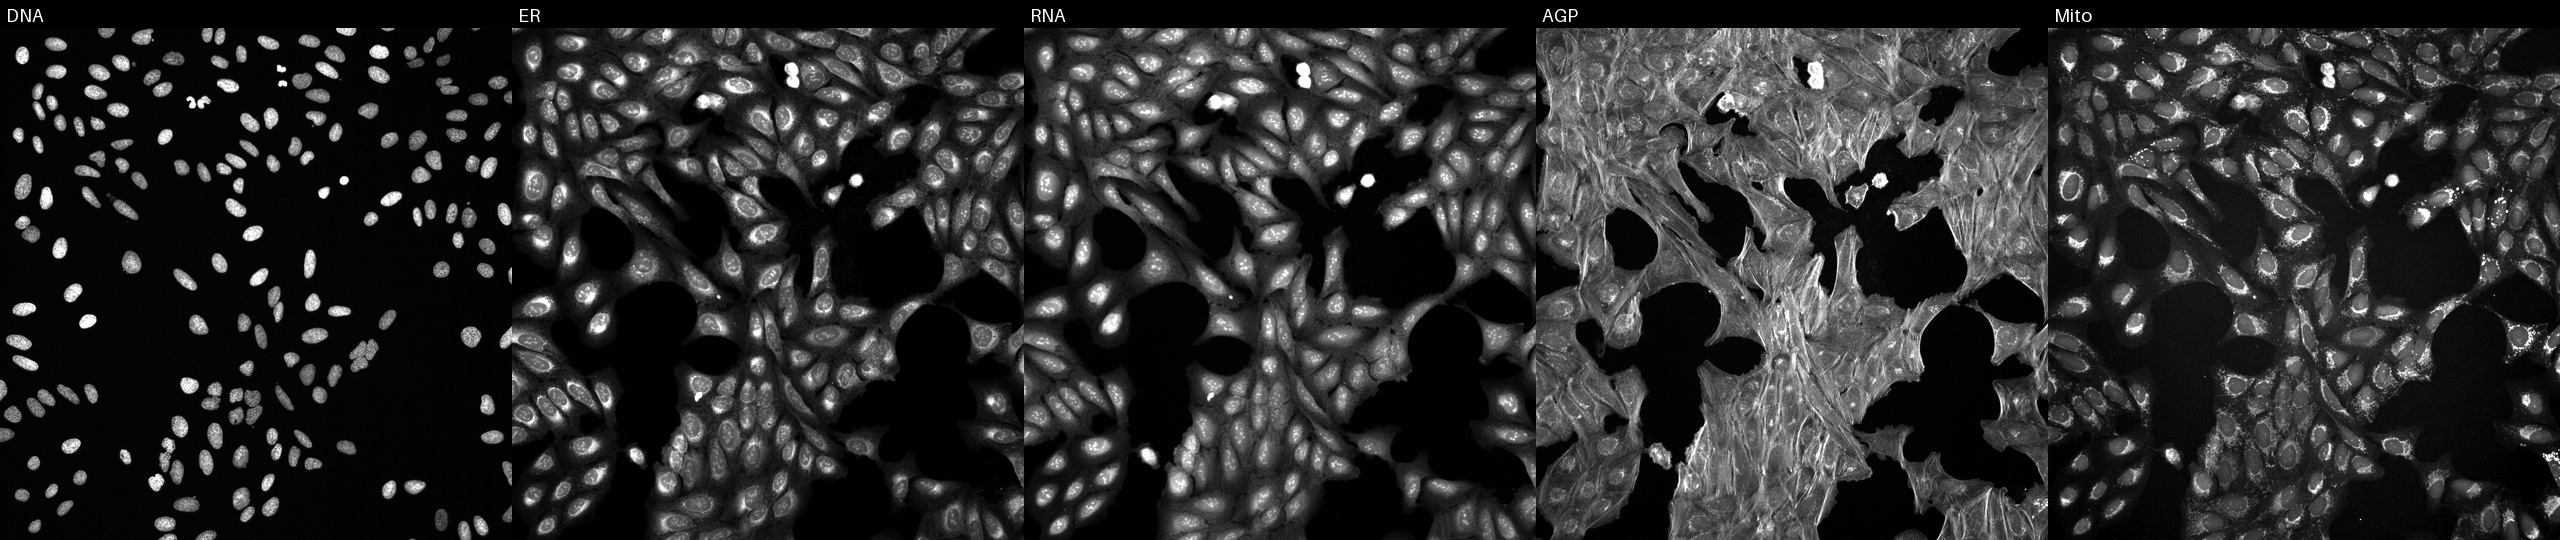
Five-channel Cell Painting image of U2OS cells perturbed with a small-molecule compound (InChIKey HOGJBNQWIFKBSW-UHFFFAOYSA-N) [SMILES: O=C(COc1cccc2ccc(N3CCN(c4ccccc4)CC3)nc12)NCC1CCCO1]. The five panels, left to right, show DNA (nuclei); ER (endoplasmic reticulum); RNA (nucleoli and cytoplasmic RNA); AGP (actin cytoskeleton, Golgi, and plasma membrane); Mito (mitochondria).